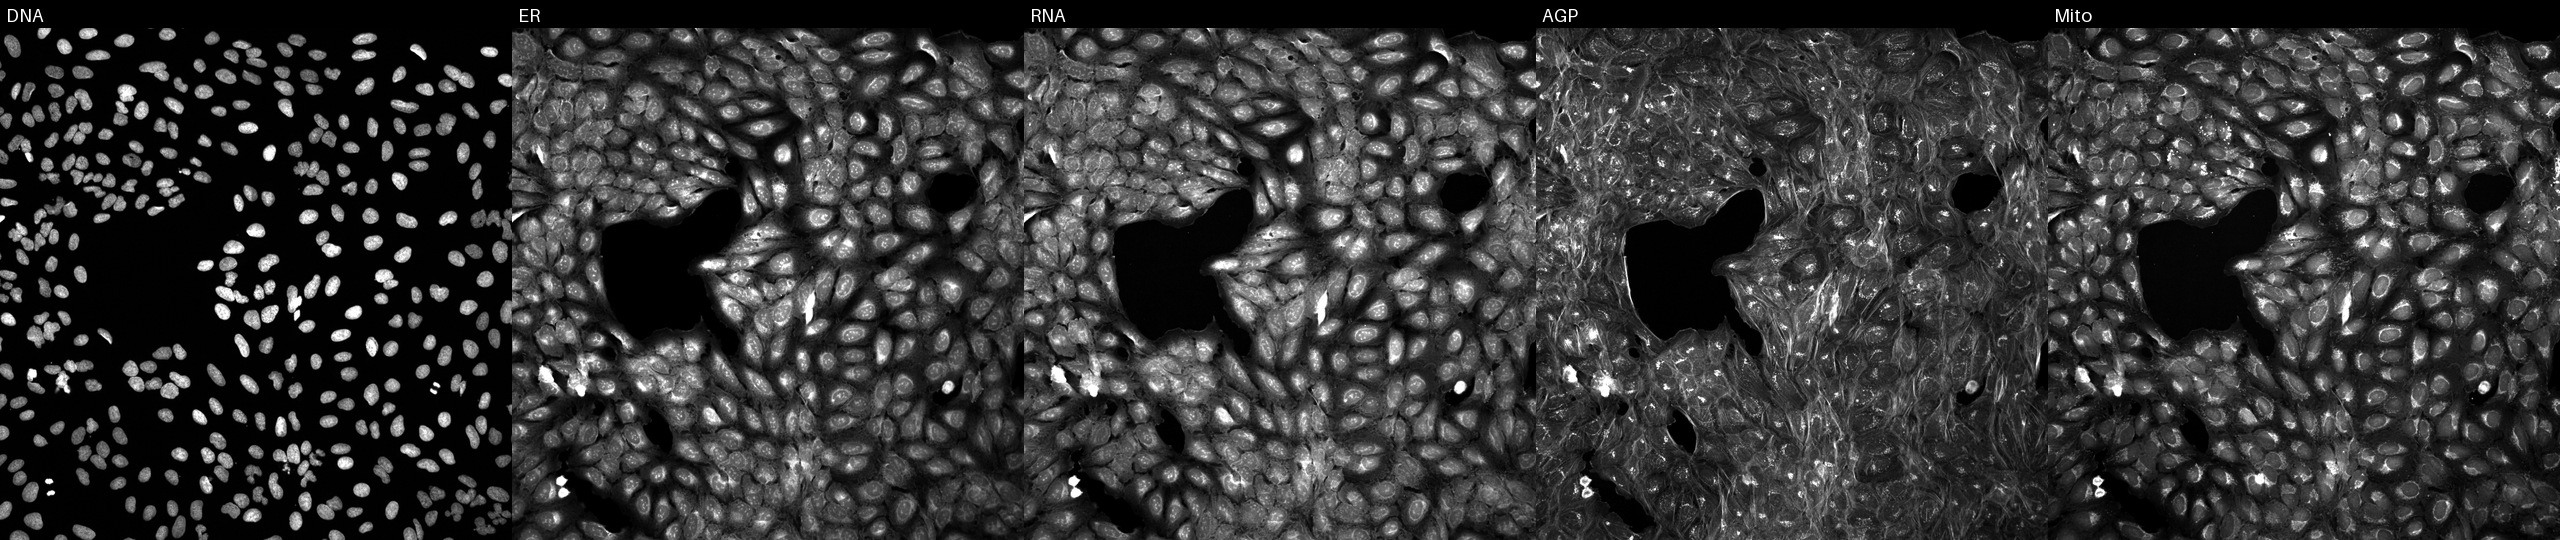
JUMP Cell Painting — COMPOUND plate. U2OS cells exposed to a small-molecule compound (InChIKey BHUOROUIVUZKGI-UHFFFAOYSA-N) [SMILES: Cn1cc(Cc2cc(O)n(Cc3noc4c3CCCC4)c2O)cn1]. From left to right: DNA, ER, RNA, AGP, and Mito. Source 5, plate APTJUM106, well H21.